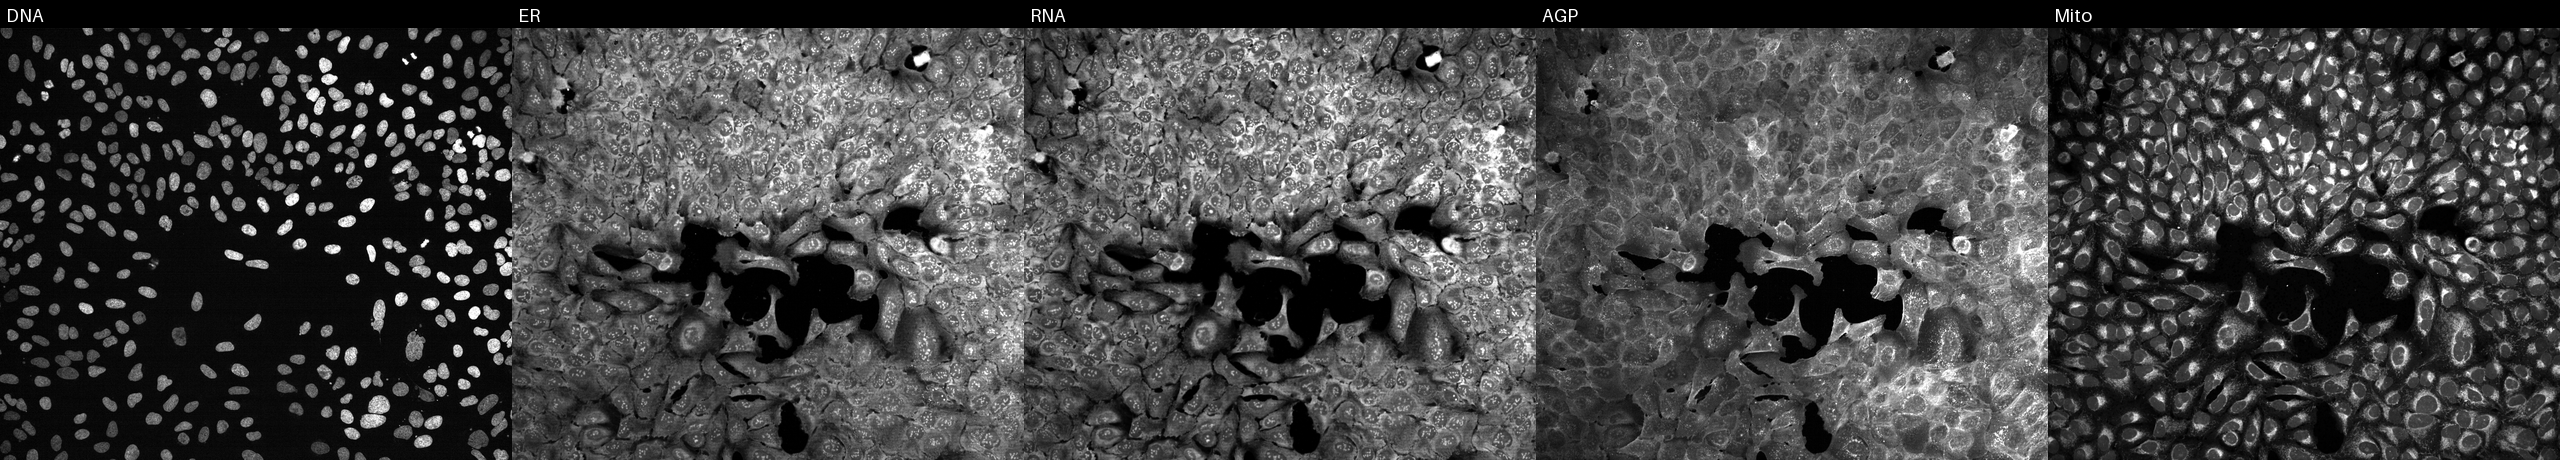
Five-channel Cell Painting image of U2OS cells CRISPR-edited to disrupt SENP7 (JUMP id JCP2022_806257). From left to right: DNA, ER, RNA, AGP, and Mito. Source 13, plate CP-CC9-R6-19, well H07.